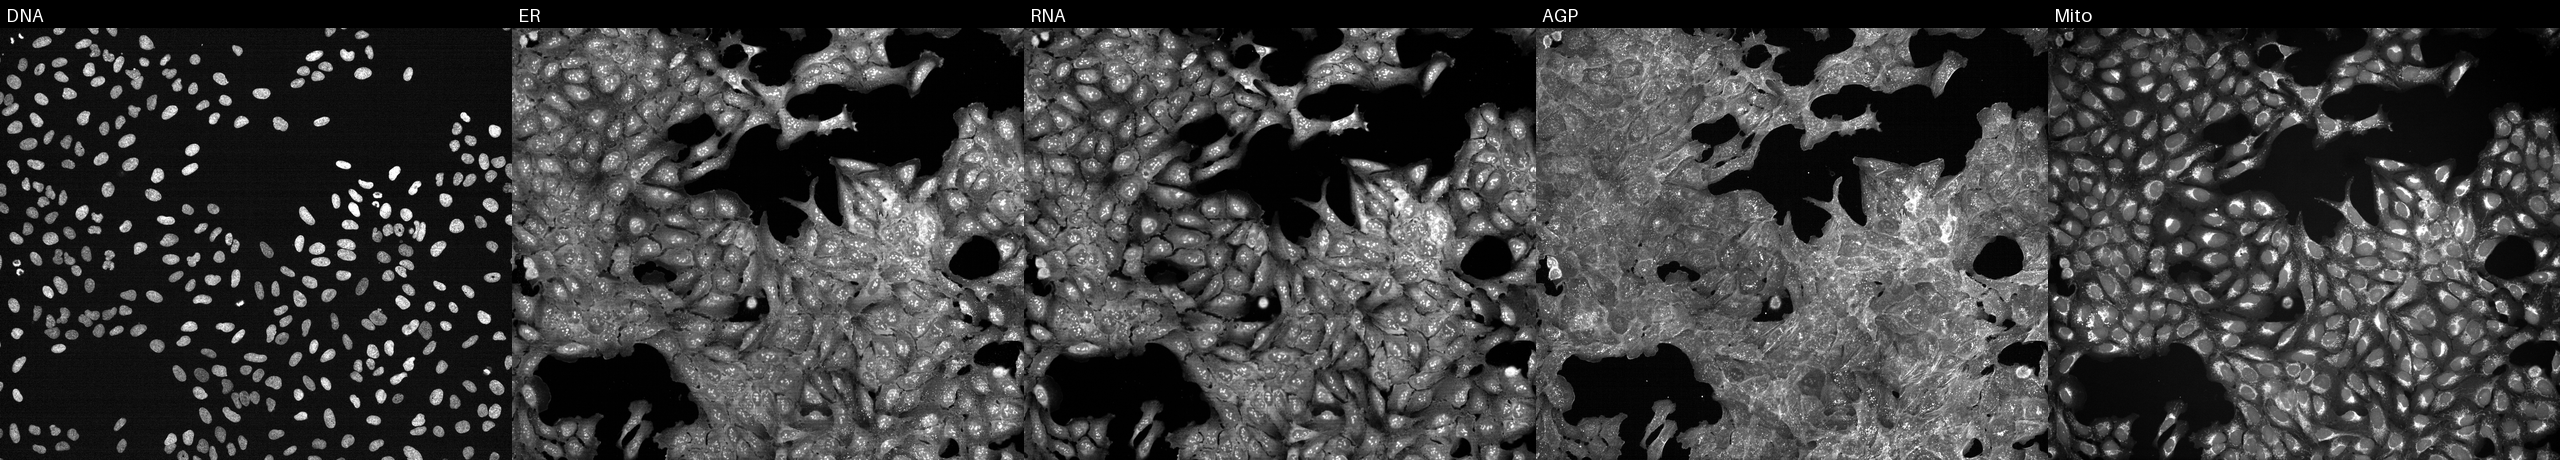
The five panels, left to right, show DNA, ER, RNA, AGP, and Mito. U2OS osteosarcoma cells exposed to the positive-control compound aloxistatin (JUMP id JCP2022_085227). Cell Painting assay, JUMP-CP dataset.